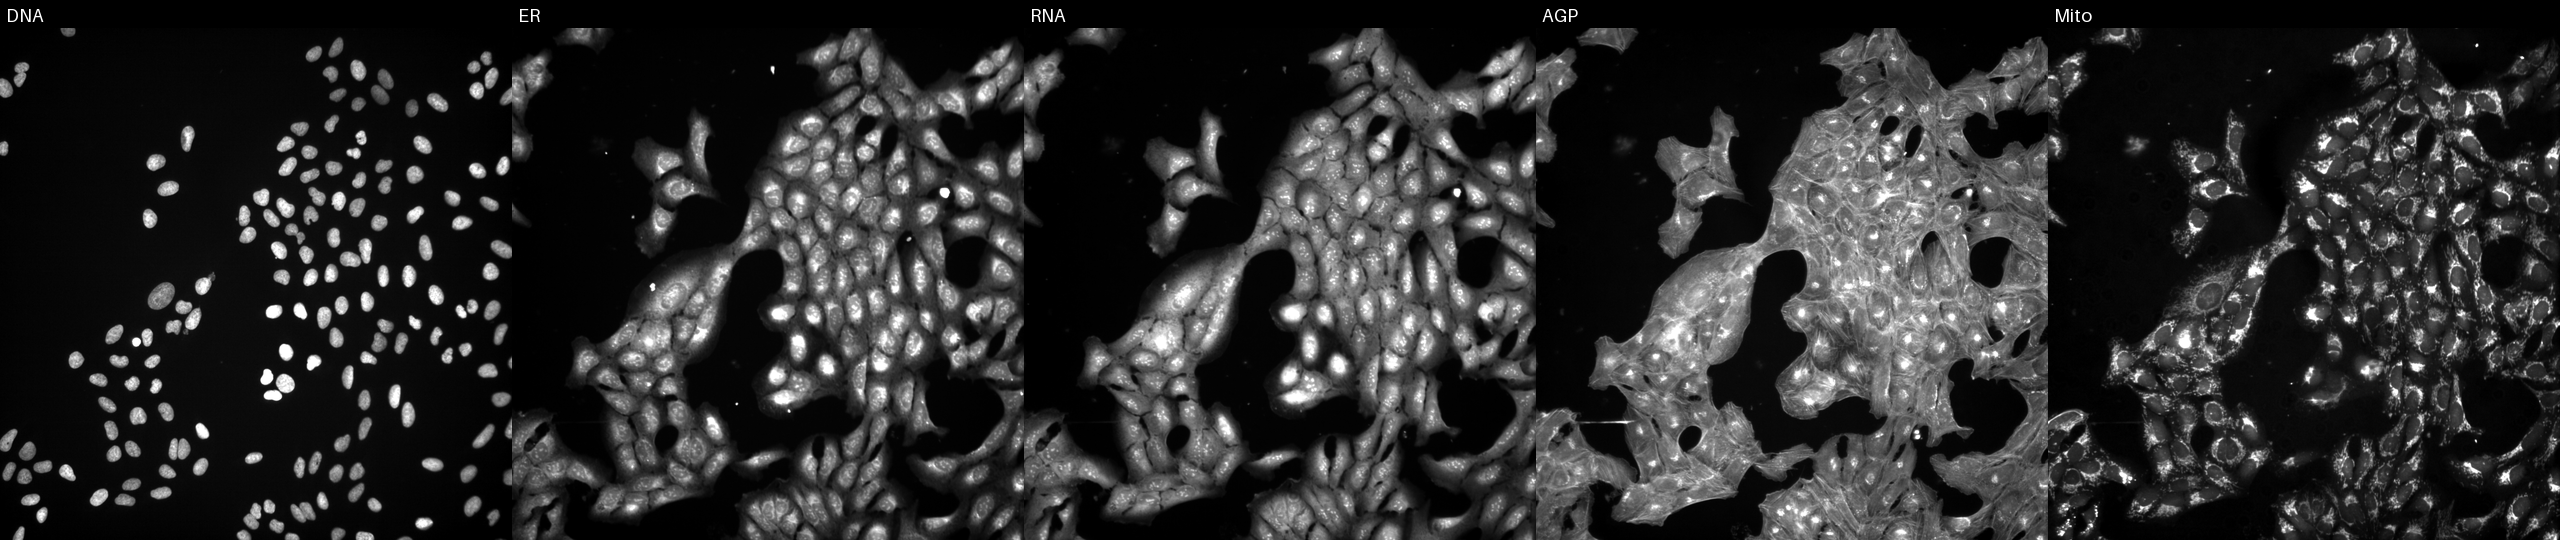
U2OS cells, Cell Painting assay, perturbed with a small-molecule compound (InChIKey ONIBWKKTOPOVIA-UHFFFAOYSA-N) (JUMP id JCP2022_064903). Channels (left→right): DNA, ER, RNA, AGP, and Mito. Each panel is percentile-stretched 16-bit fluorescence. Source 3, plate JCPQC053, well M02.